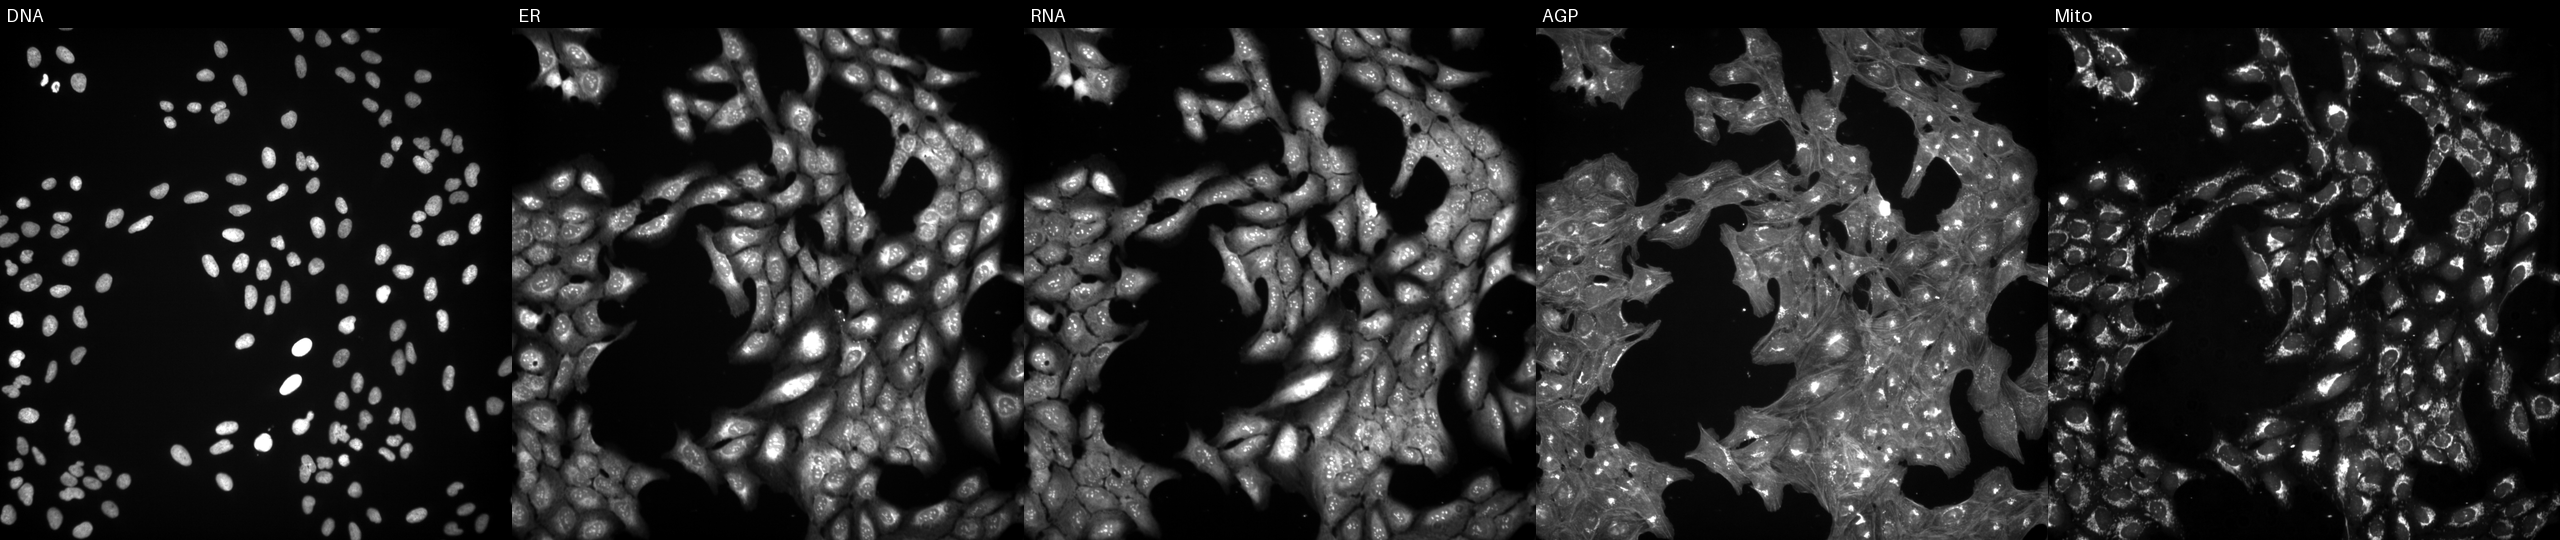
This image strip shows the five Cell Painting channels for a single field of U2OS cells treated with a small-molecule compound (InChIKey NBHPRWLFLUBAIE-UHFFFAOYSA-N). The five panels, left to right, show DNA, ER, RNA, AGP, and Mito. Source 3, plate JCPQC052, well I11.